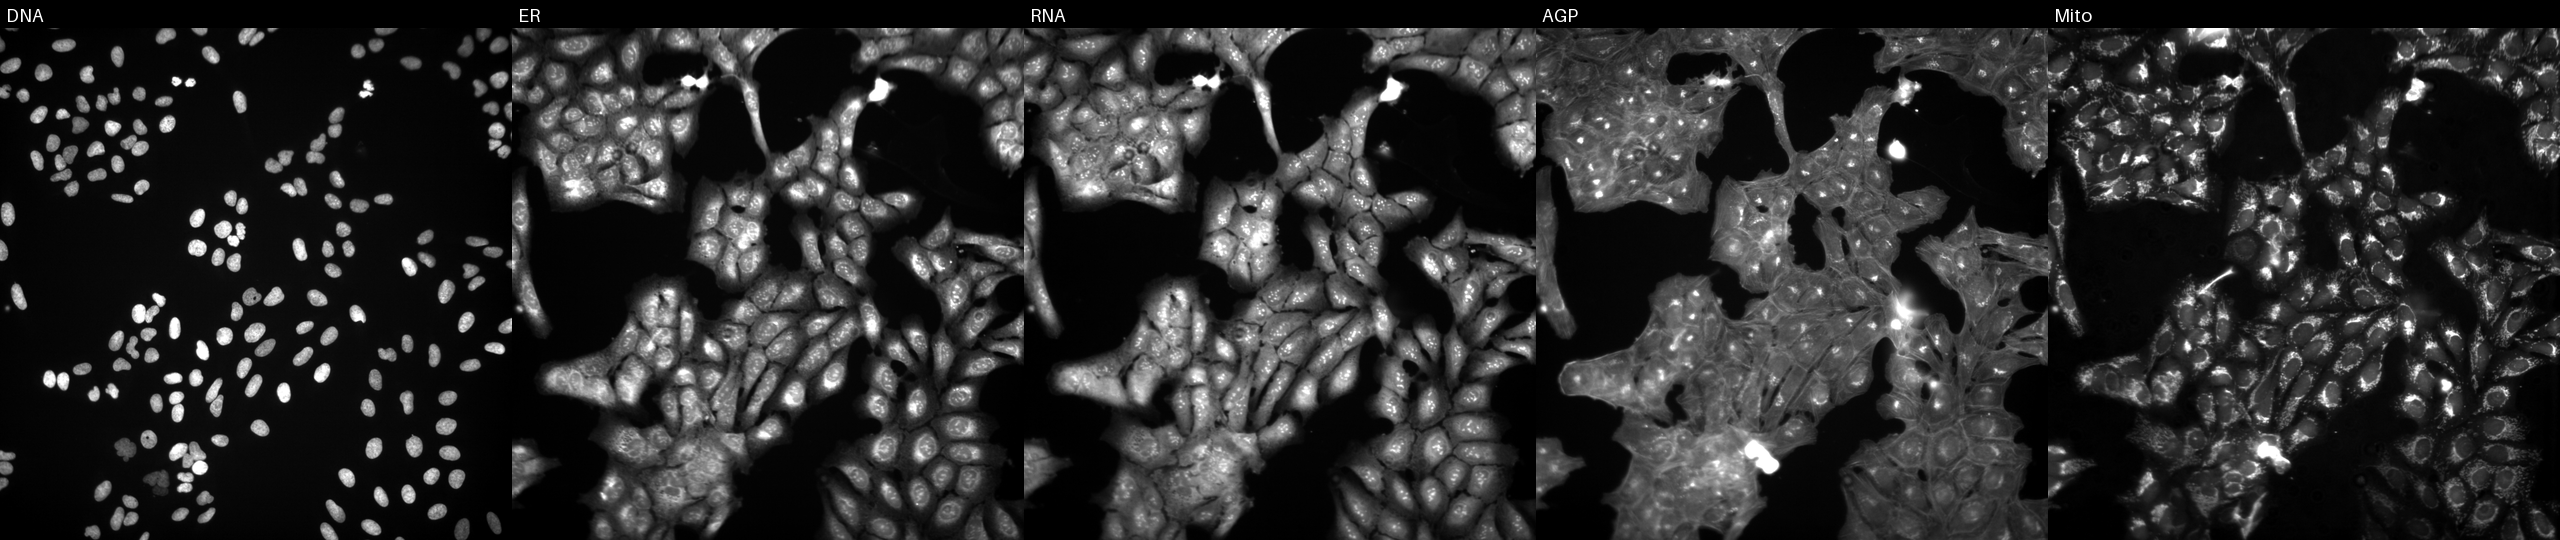
High-content fluorescence microscopy (Cell Painting). Cell line: U2OS. Perturbation: treated with a small-molecule compound (InChIKey PWADWGUYYUXYNS-UHFFFAOYSA-N). From left to right: DNA, ER, RNA, AGP, and Mito.